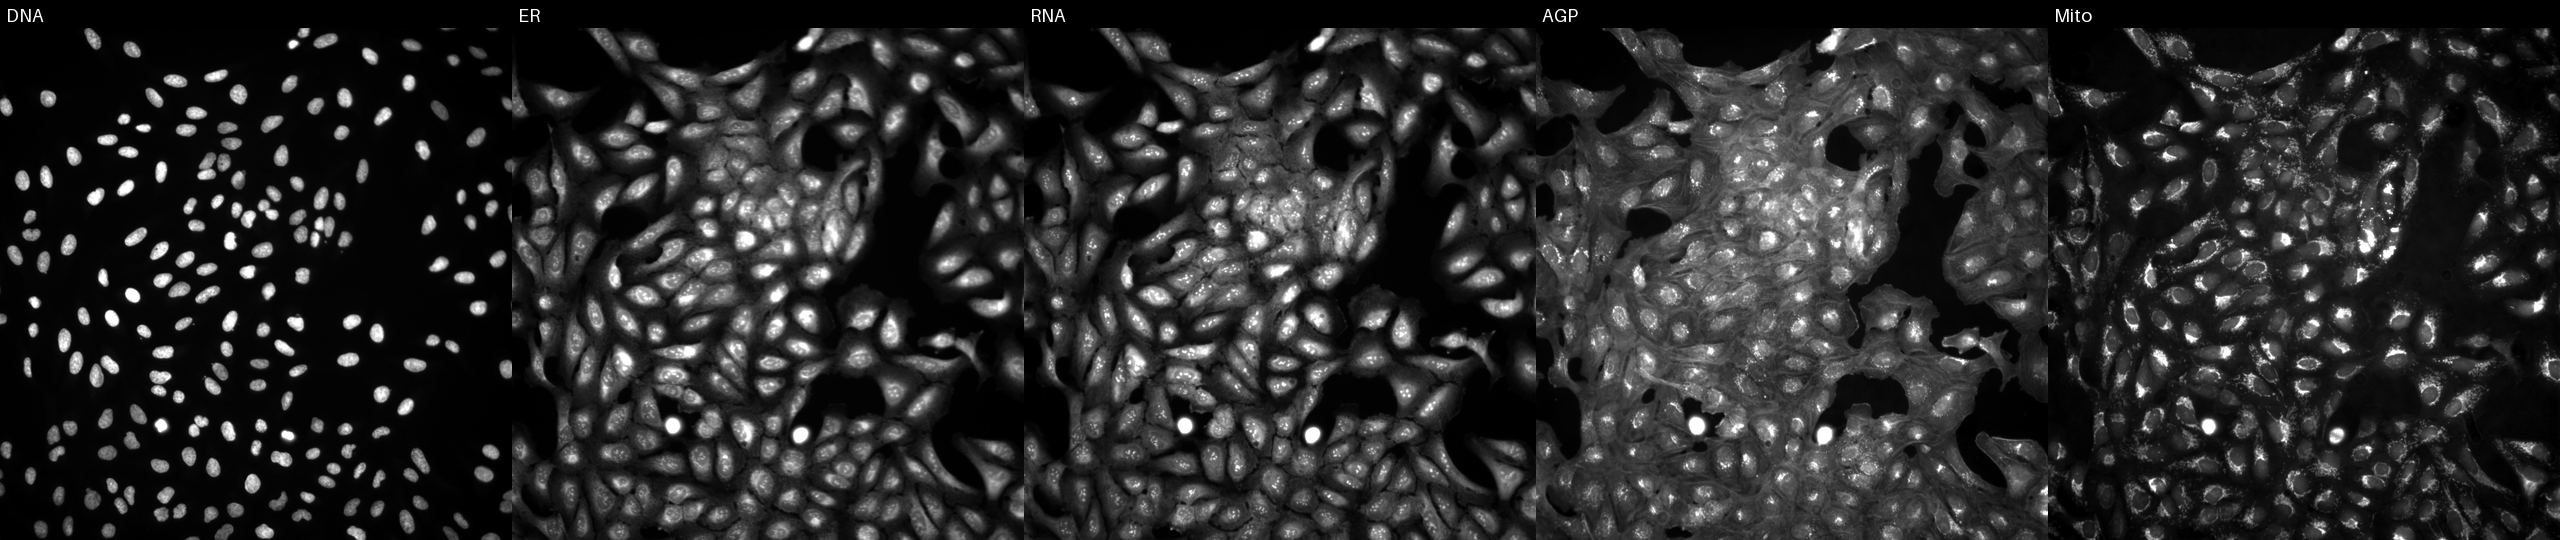
The five panels, left to right, show Hoechst 33342, concanavalin A, SYTO 14, phalloidin and WGA, MitoTracker. U2OS osteosarcoma cells untreated (empty-well control). Cell Painting assay, JUMP-CP dataset. Source 4, plate BR00124793, well J20.